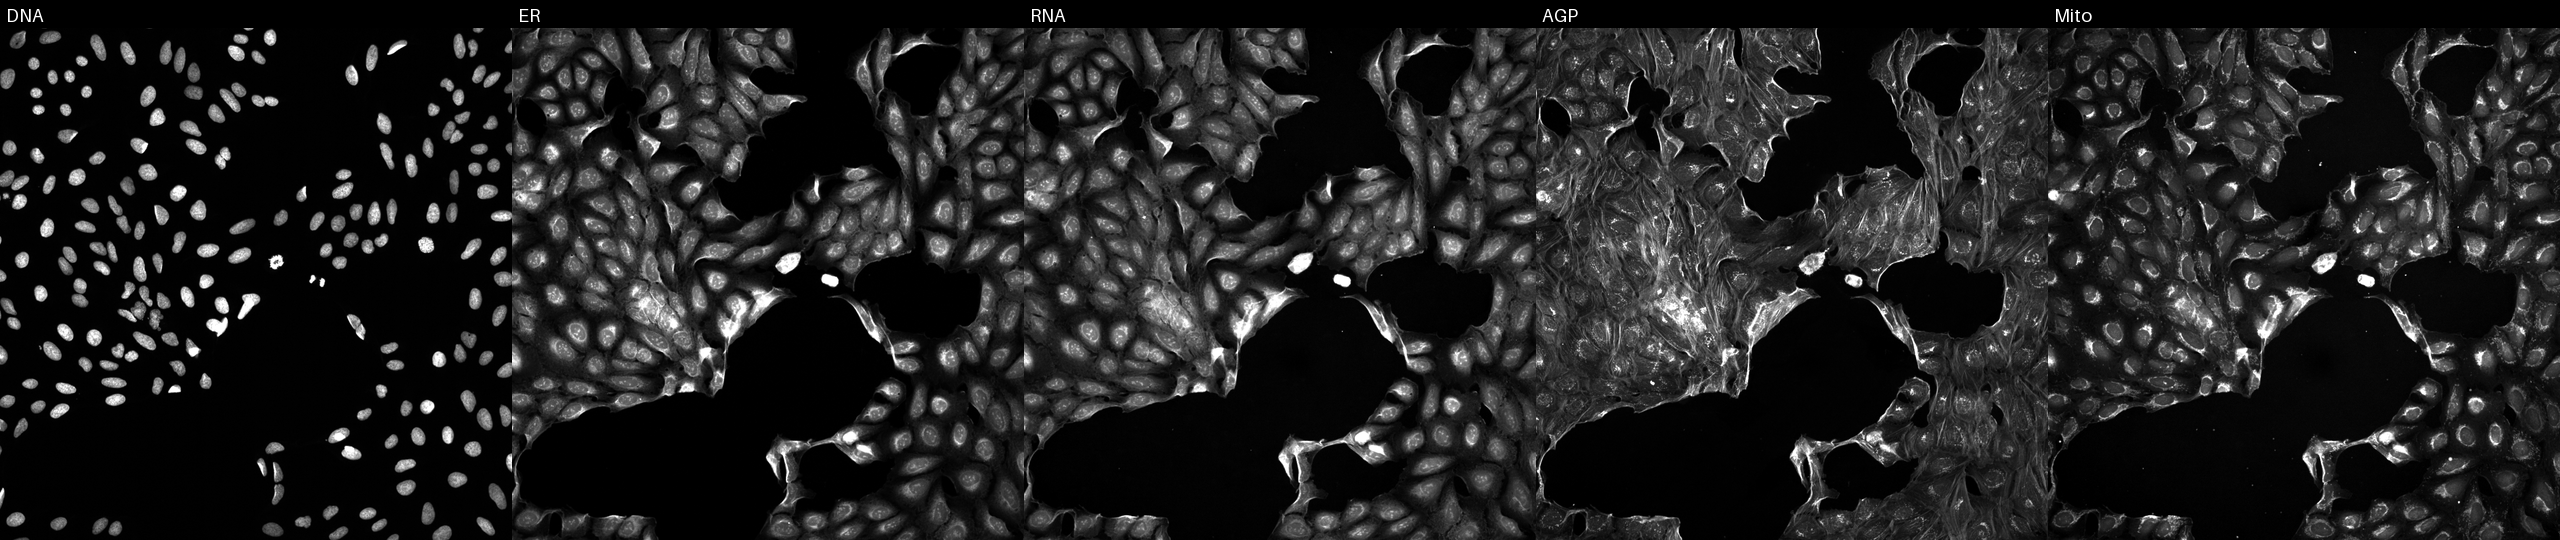
High-content fluorescence microscopy (Cell Painting). Cell line: U2OS. Perturbation: treated with a small-molecule compound (InChIKey GCUCIFQCGJIRNT-UHFFFAOYSA-N) [SMILES: O=C(O)CN1C(=O)c2cccc3cccc(c23)C1=O] (JUMP id JCP2022_024601). From left to right: DNA, ER, RNA, AGP, and Mito.